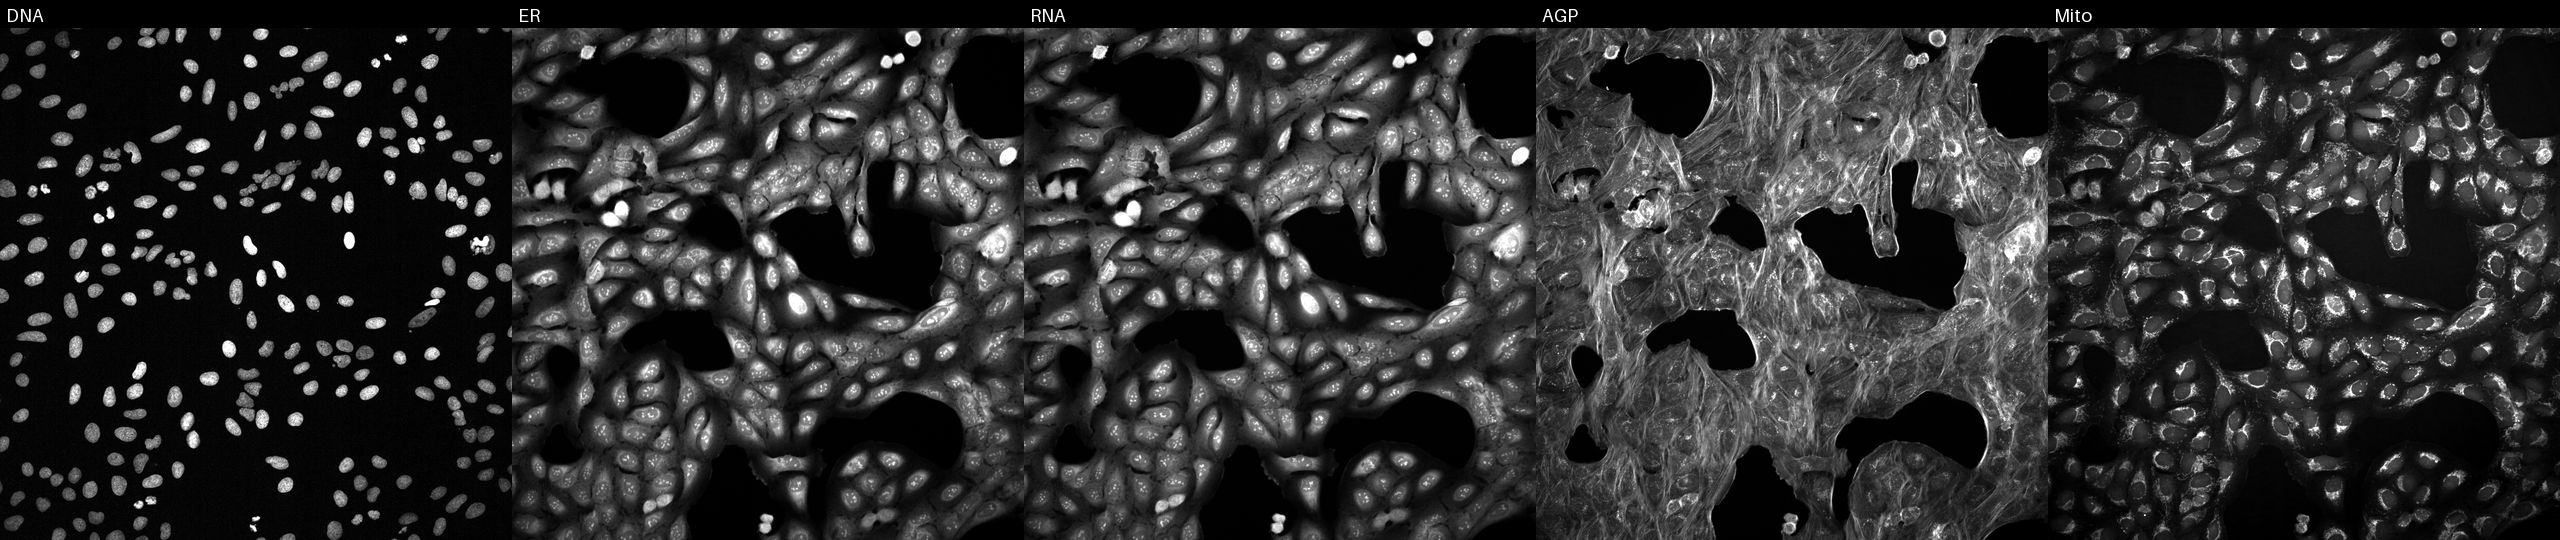
Five-channel Cell Painting image of U2OS cells perturbed with a small-molecule compound (JUMP id JCP2022_062273). Channels (left→right): DNA, ER, RNA, AGP, and Mito. Source 2, plate 1053601763, well P09.